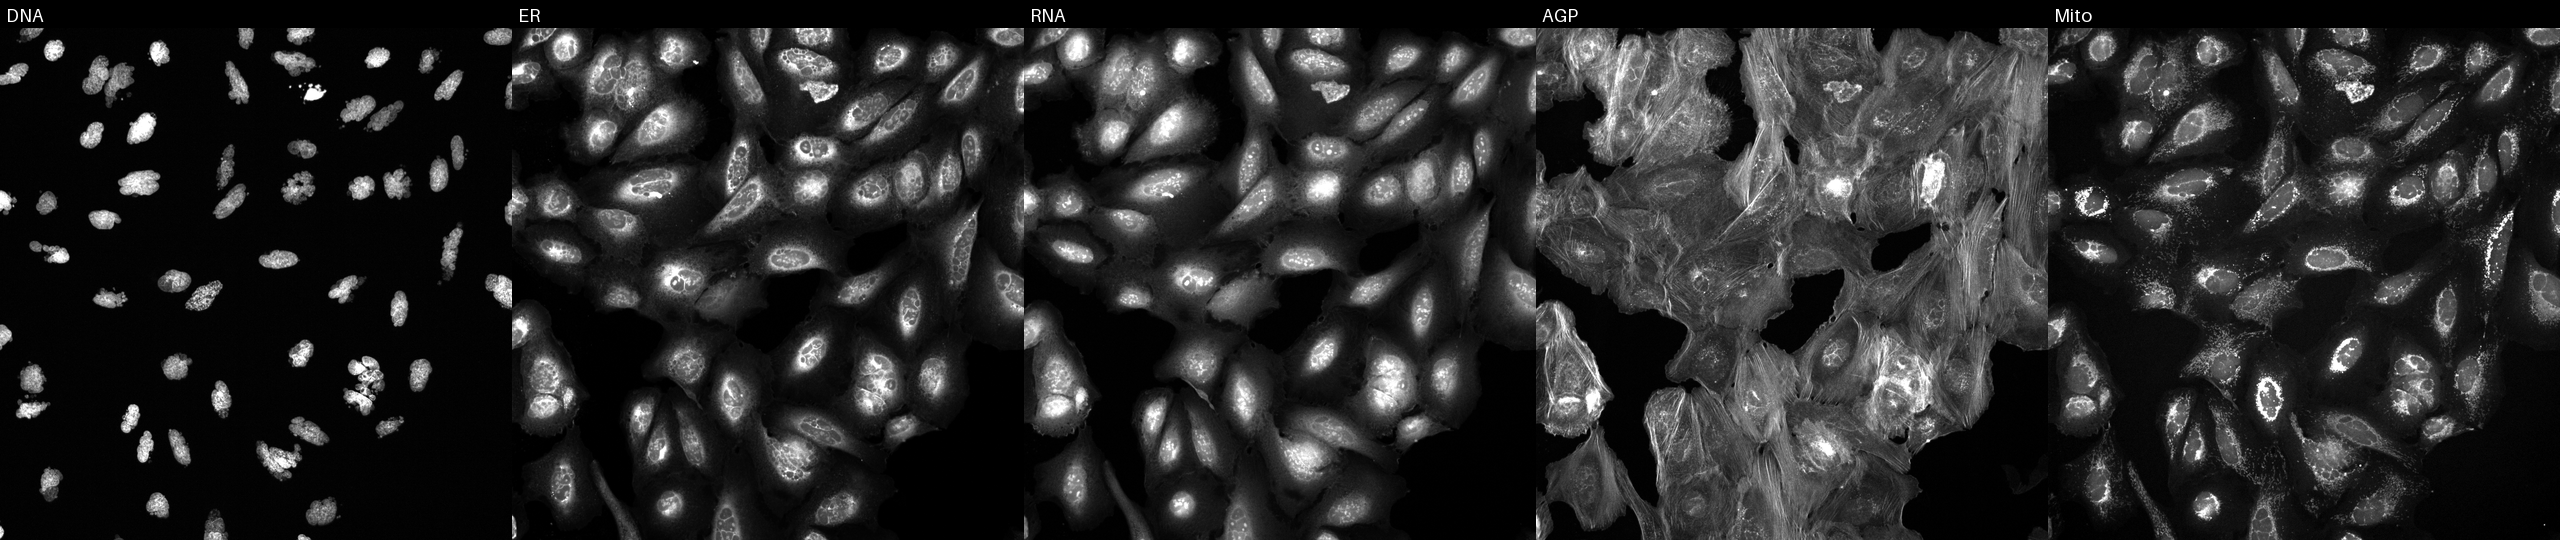
This image strip shows the five Cell Painting channels for a single field of U2OS cells exposed to the positive-control compound AMG900 (JUMP id JCP2022_037716). Panels show, left to right, DNA (nuclei); ER (endoplasmic reticulum); RNA (nucleoli and cytoplasmic RNA); AGP (actin cytoskeleton, Golgi, and plasma membrane); Mito (mitochondria).